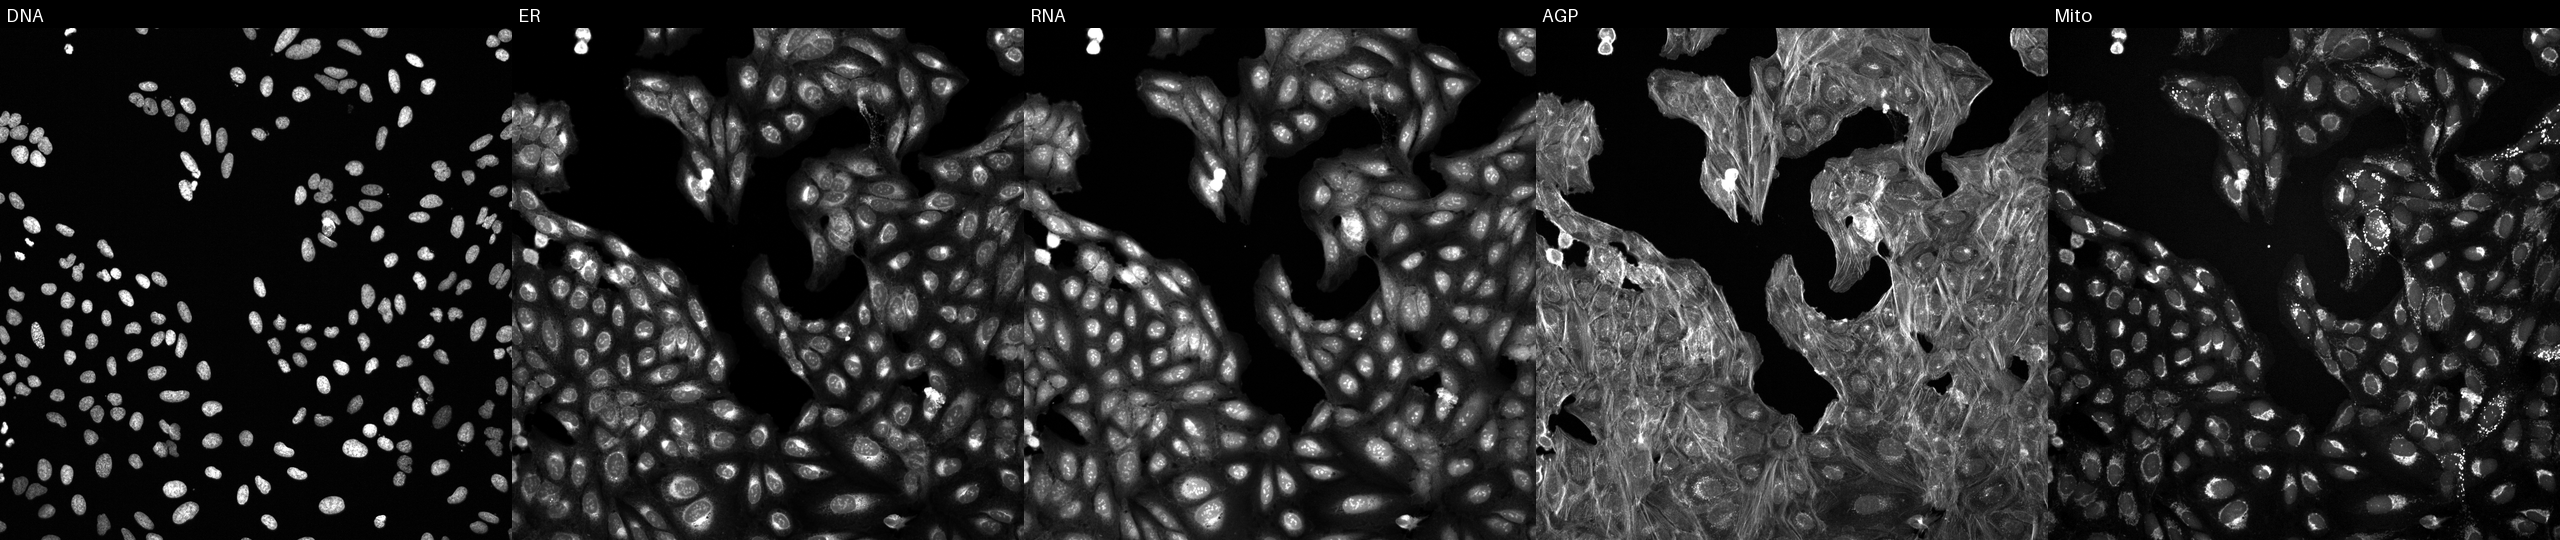
Channels (left→right): DNA (nuclei); ER (endoplasmic reticulum); RNA (nucleoli and cytoplasmic RNA); AGP (actin cytoskeleton, Golgi, and plasma membrane); Mito (mitochondria). U2OS osteosarcoma cells perturbed with a small-molecule compound. Cell Painting assay, JUMP-CP dataset.